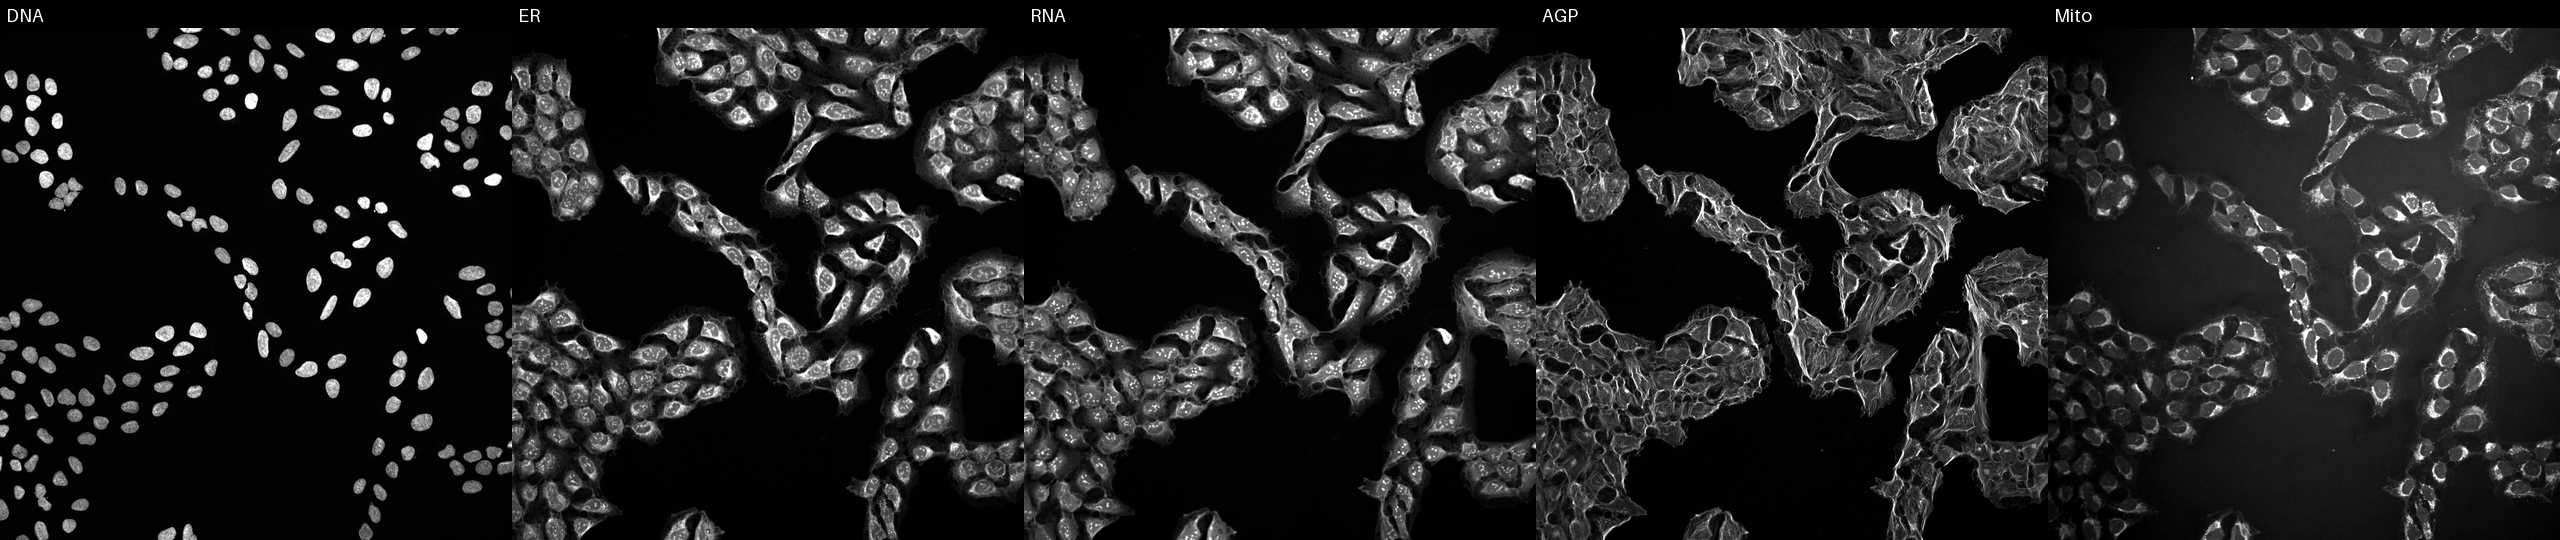
U2OS cells, Cell Painting assay, exposed to DMSO alone as a negative control. Channels (left→right): DNA, ER, RNA, AGP, and Mito. Each panel is percentile-stretched 16-bit fluorescence. Source 10, plate Dest210727-153003, well P11.